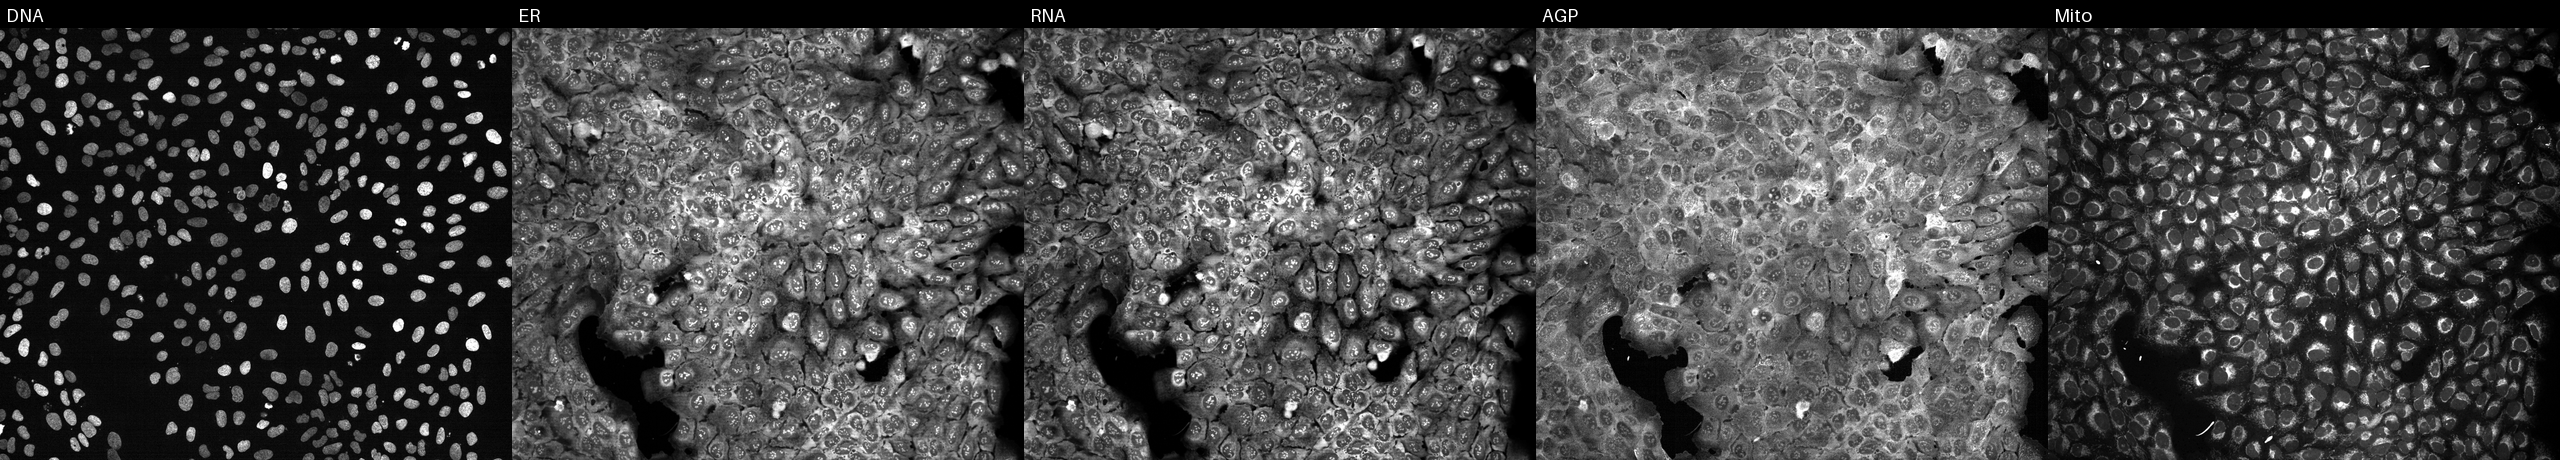
Five-channel Cell Painting image of U2OS cells with GHR knocked out by CRISPR (JUMP id JCP2022_802685). Channels (left→right): Hoechst 33342, concanavalin A, SYTO 14, phalloidin and WGA, MitoTracker.